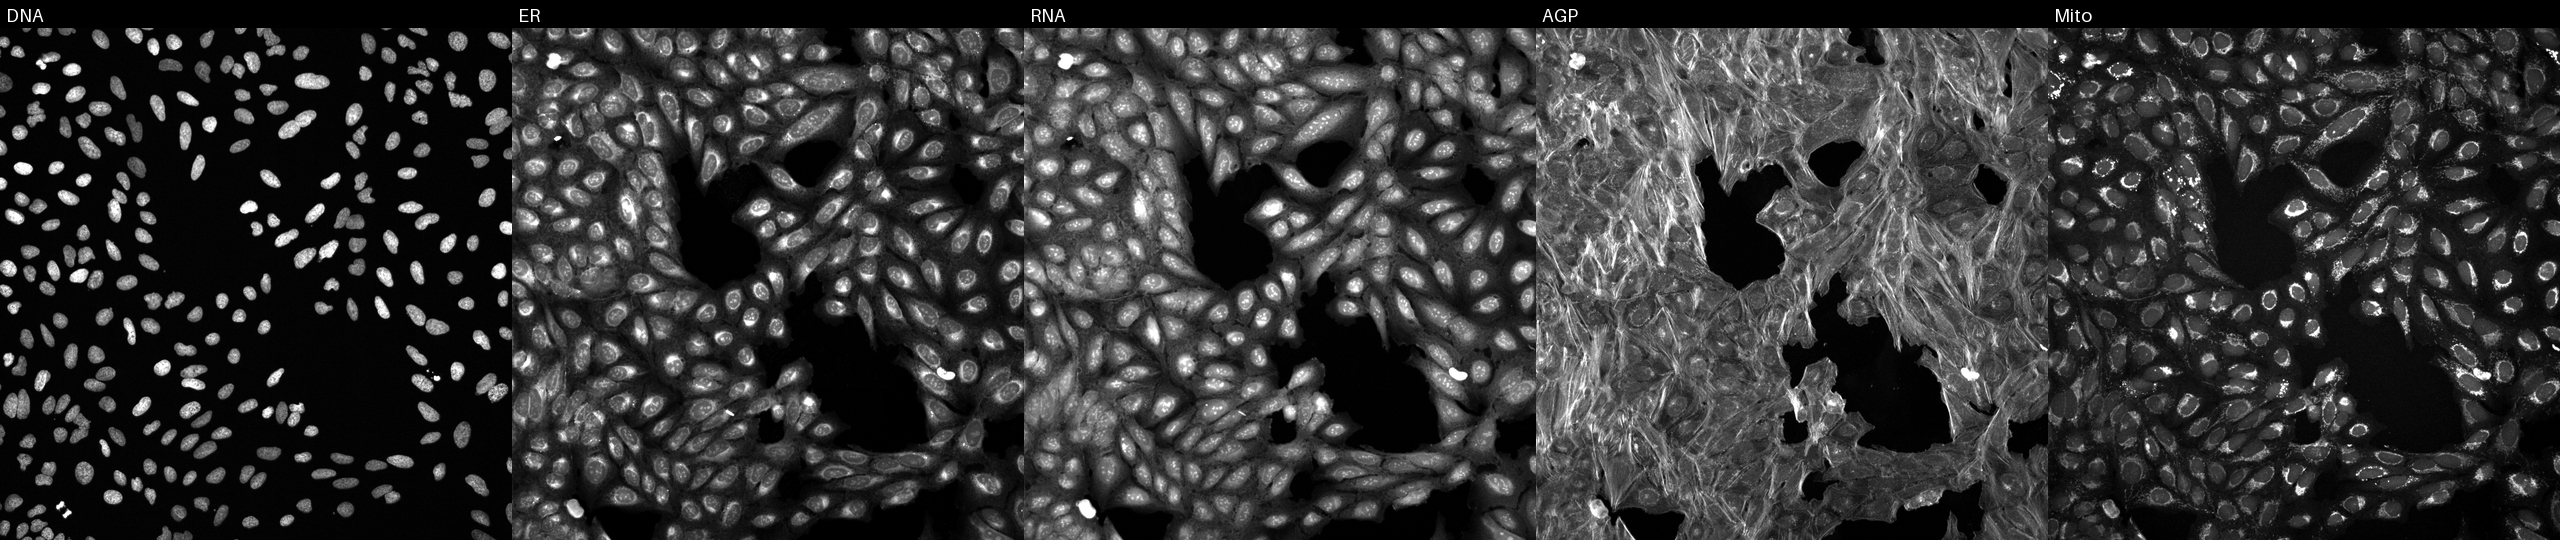
U2OS cells, Cell Painting assay, perturbed with a small-molecule compound (InChIKey SGRYPYWGNKJSDL-UHFFFAOYSA-N). The five panels, left to right, show Hoechst 33342, concanavalin A, SYTO 14, phalloidin and WGA, MitoTracker. Each panel is percentile-stretched 16-bit fluorescence. Source 6, plate 110000293081, well I07.